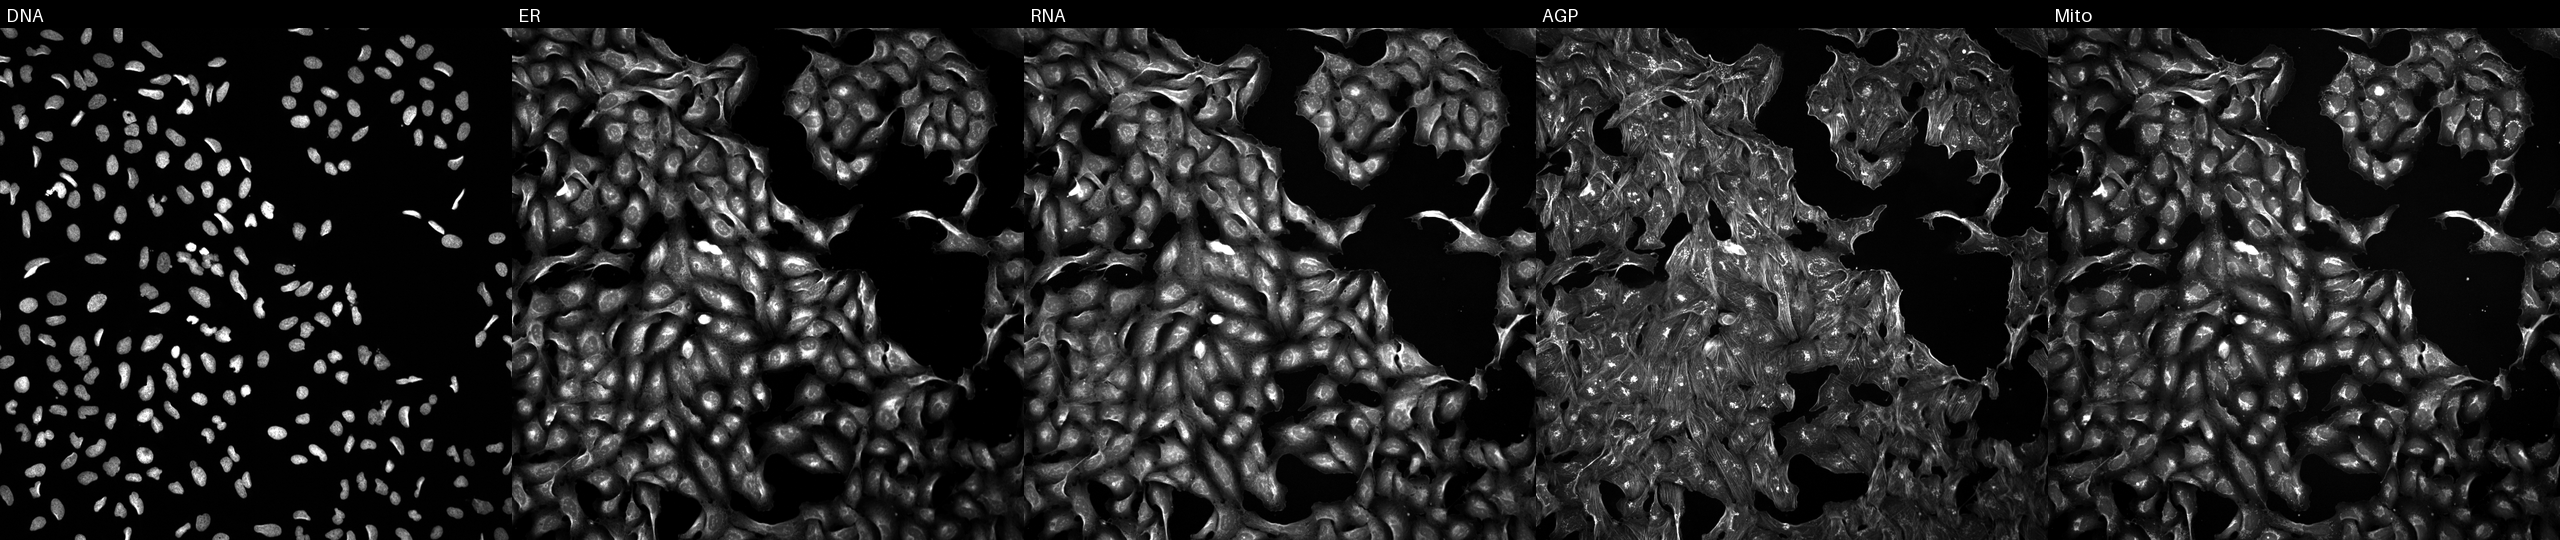
JUMP Cell Painting — COMPOUND plate. U2OS cells exposed to the positive-control compound NVS-PAK1-1 (JUMP id JCP2022_064022). The five panels, left to right, show DNA, ER, RNA, AGP, and Mito. Source 5, plate APTJUM105, well J24.